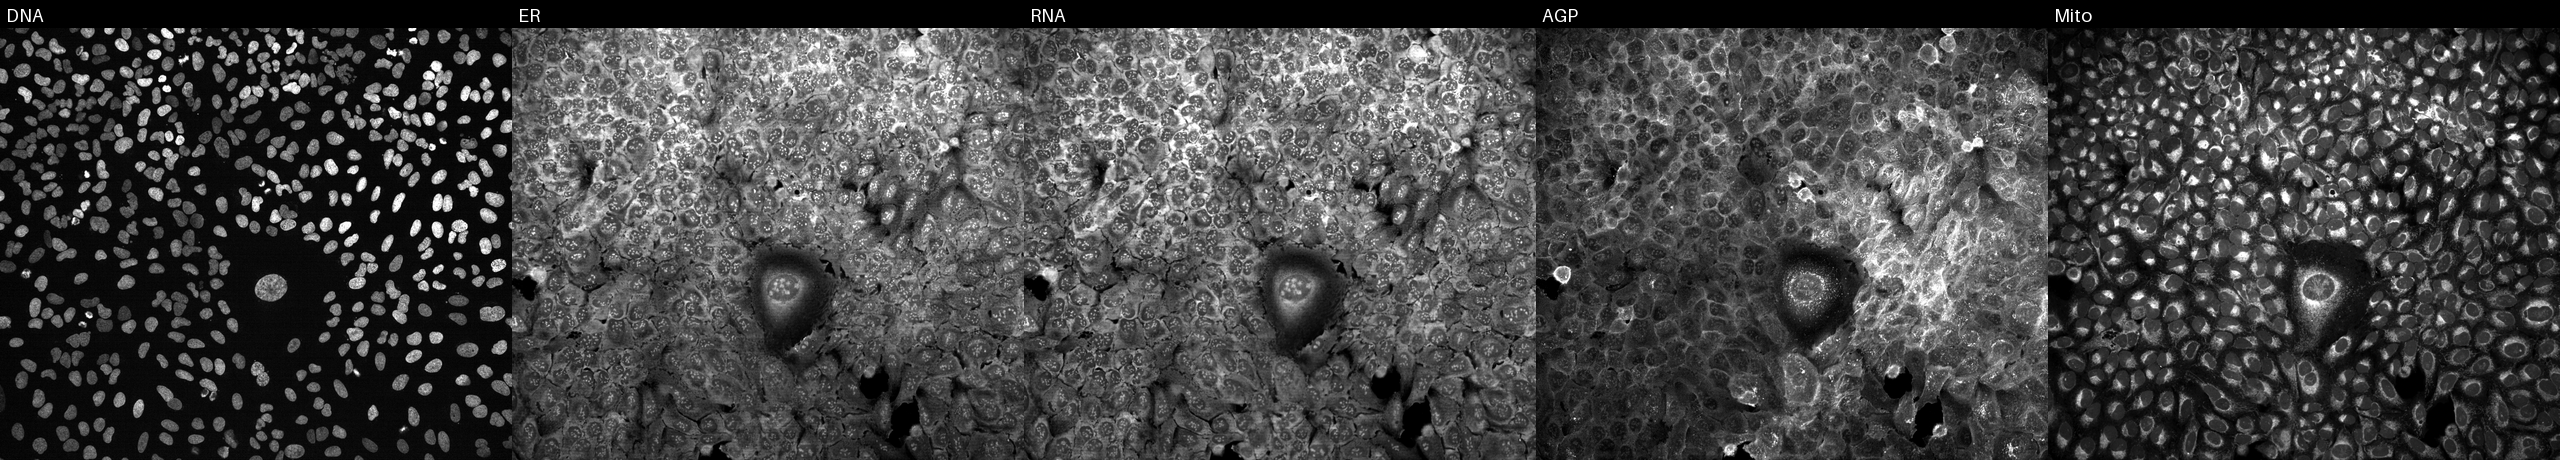
JUMP Cell Painting — CRISPR plate. U2OS cells following CRISPR knockout of PRSS16 (JUMP id JCP2022_805577). Channels (left→right): Hoechst 33342, concanavalin A, SYTO 14, phalloidin and WGA, MitoTracker. Source 13, plate CP-CC9-R6-19, well N09.